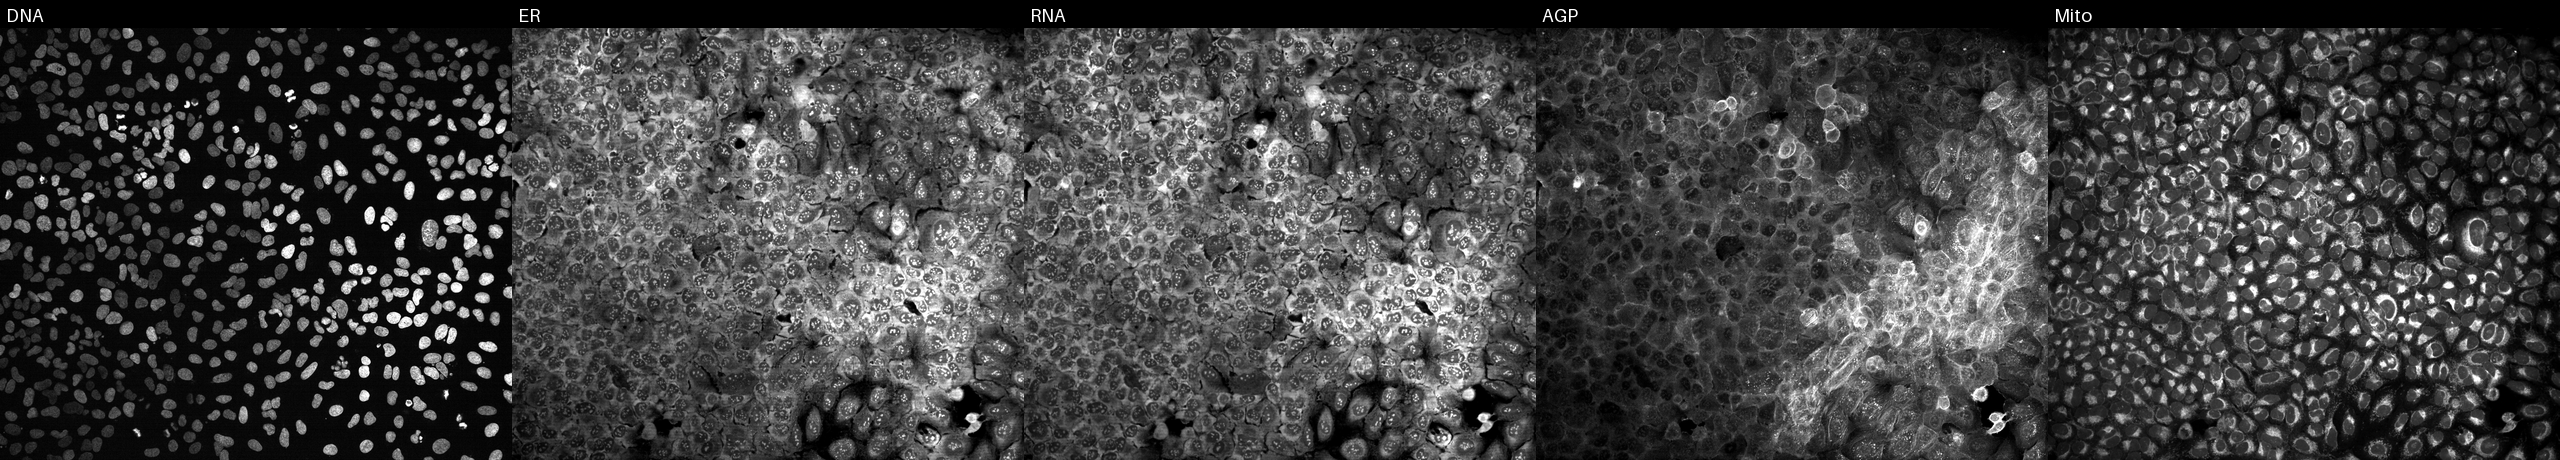
Five-channel Cell Painting image of U2OS cells following CRISPR knockout of TMPRSS11D. From left to right: DNA, ER, RNA, AGP, and Mito.